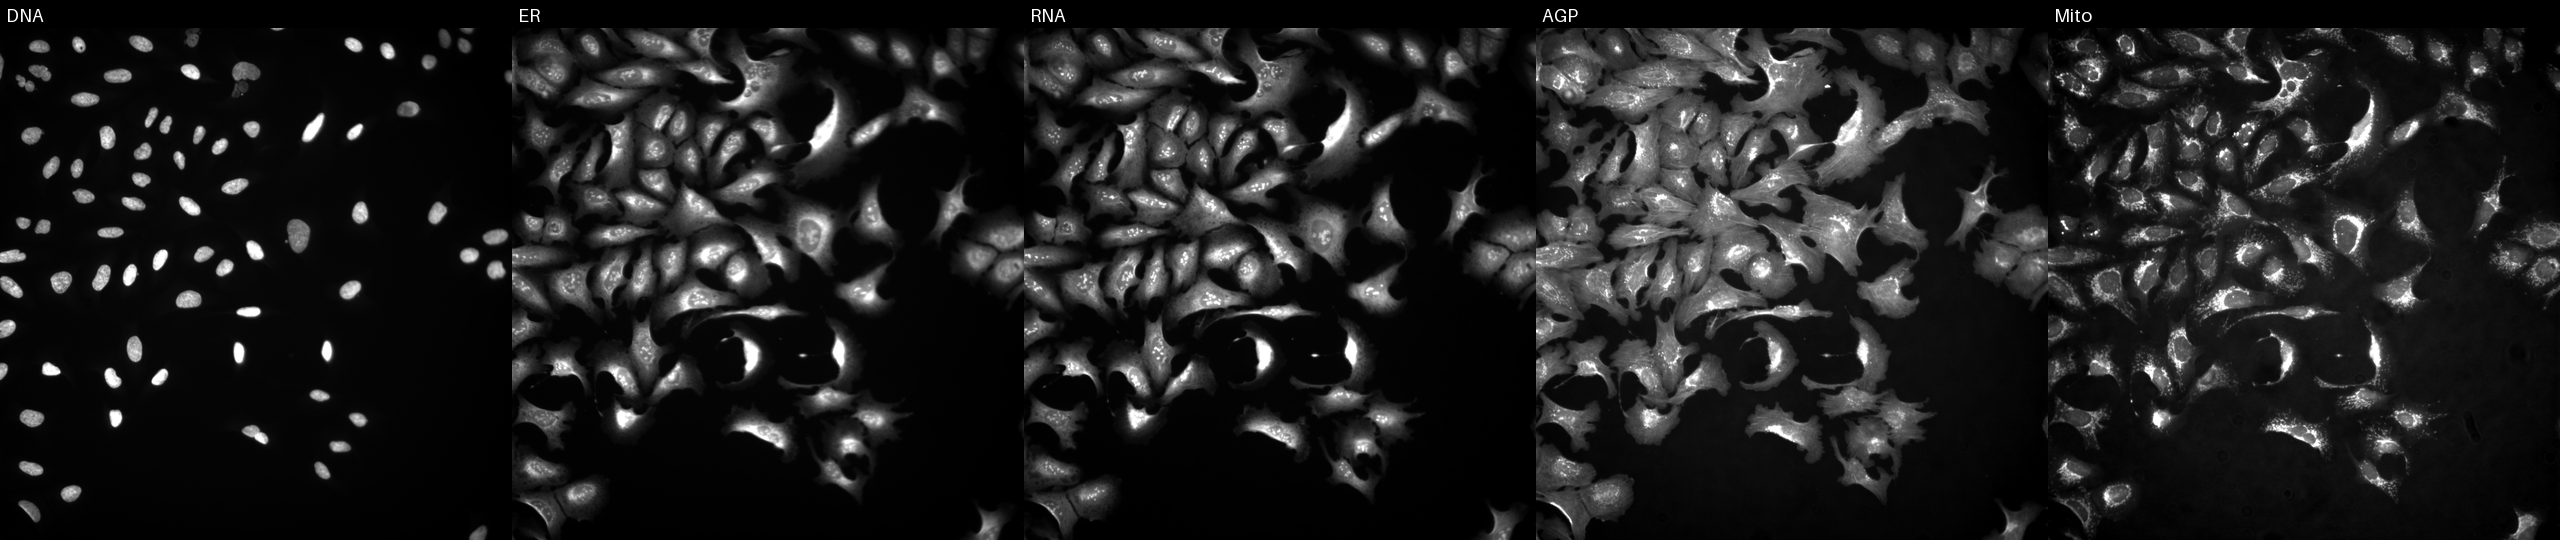
Five-channel Cell Painting image of U2OS cells overexpressing CD14 via ORF transduction (JUMP id JCP2022_900228). Panels show, left to right, Hoechst 33342, concanavalin A, SYTO 14, phalloidin and WGA, MitoTracker.